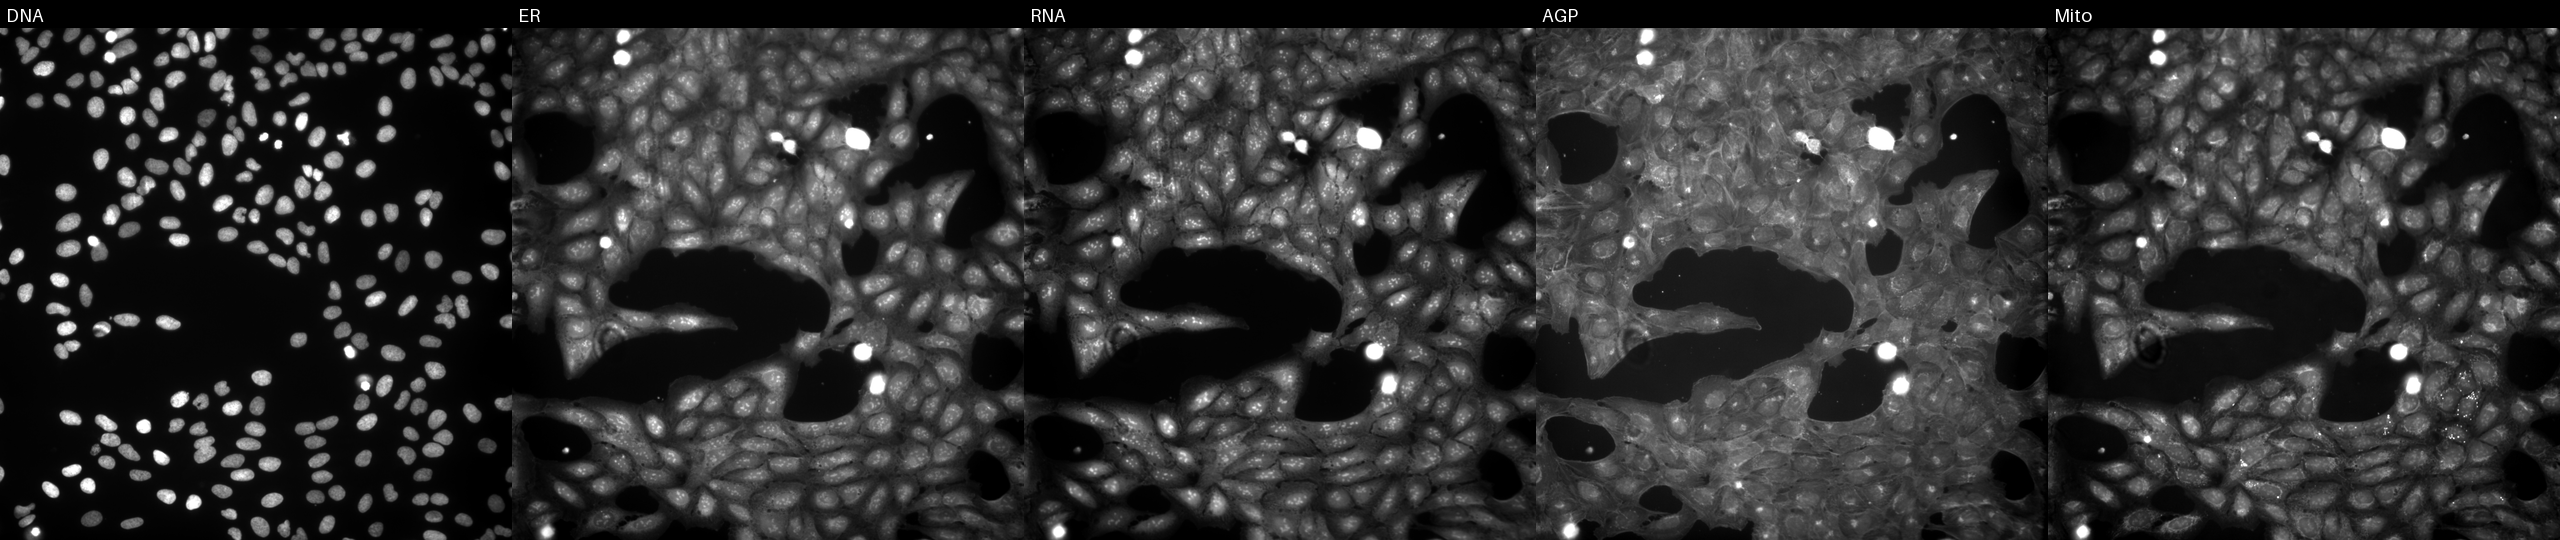
JUMP Cell Painting — COMPOUND plate. U2OS cells exposed to a small-molecule compound (JUMP id JCP2022_060236). Panels show, left to right, DNA, ER, RNA, AGP, and Mito.